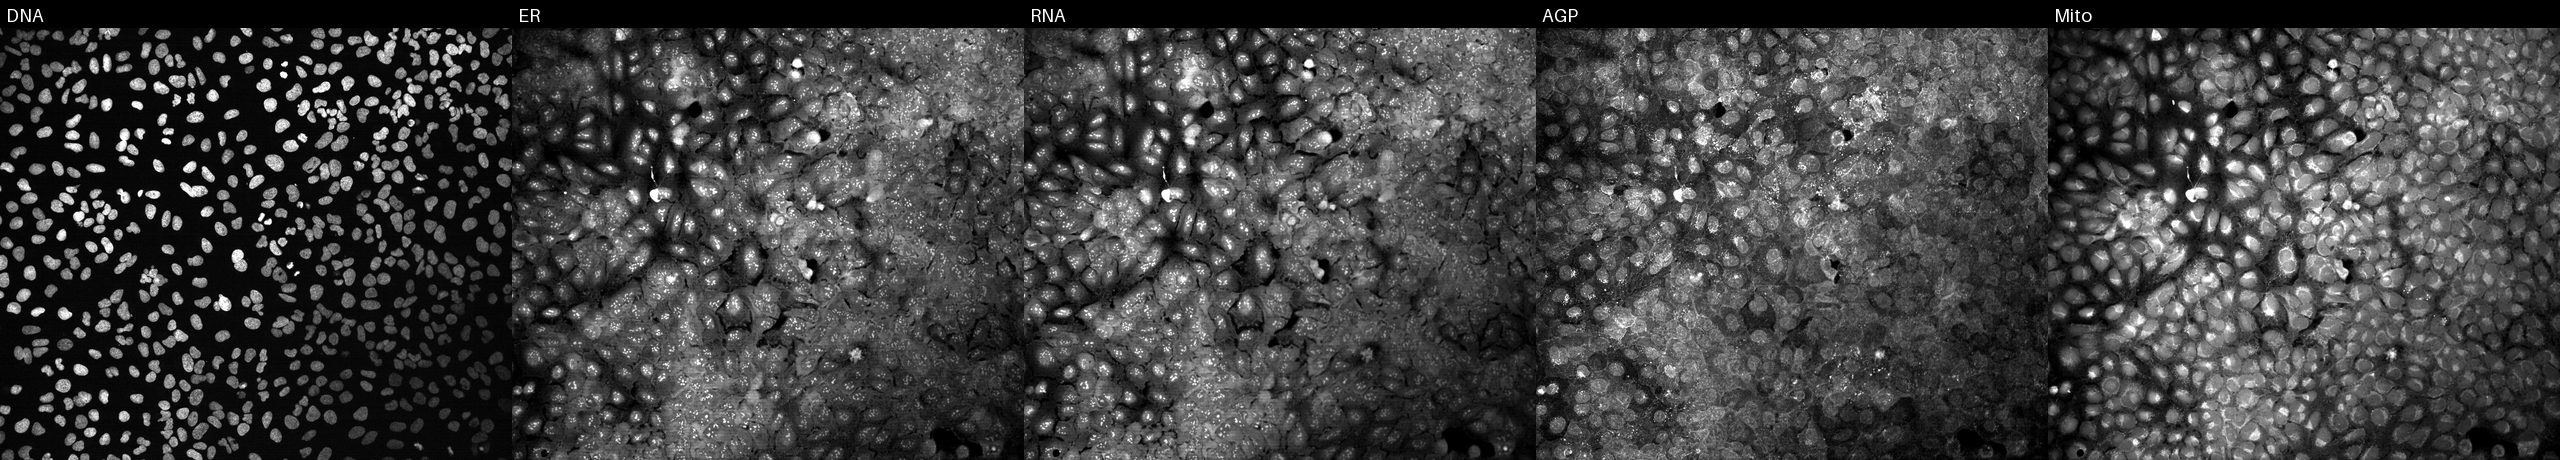
High-content fluorescence microscopy (Cell Painting). Cell line: U2OS. Perturbation: with no CRISPR guide (negative control). Panels show, left to right, DNA (nuclei); ER (endoplasmic reticulum); RNA (nucleoli and cytoplasmic RNA); AGP (actin cytoskeleton, Golgi, and plasma membrane); Mito (mitochondria).